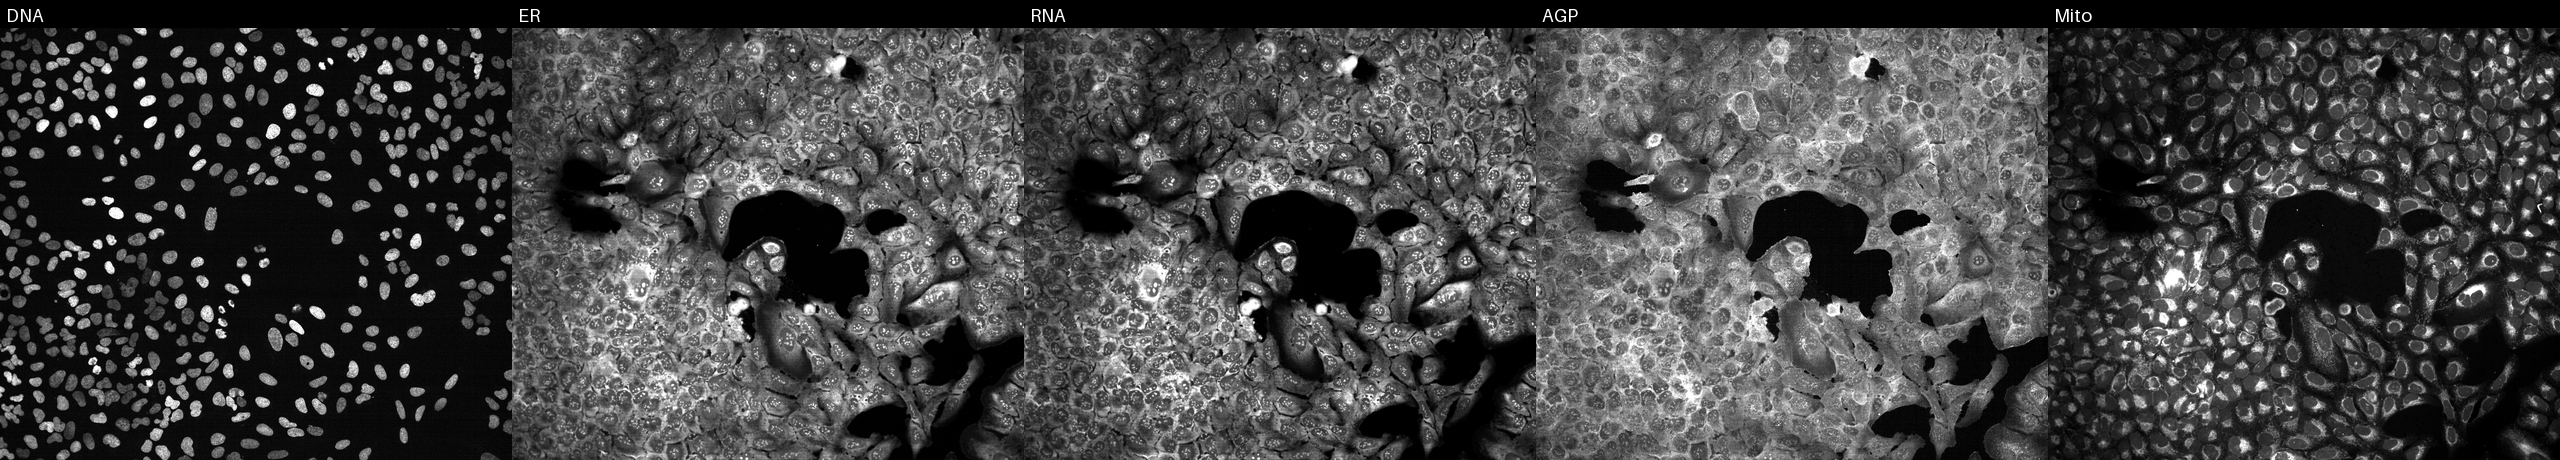
High-content fluorescence microscopy (Cell Painting). Cell line: U2OS. Perturbation: with NLRP14 knocked out by CRISPR. The five panels, left to right, show Hoechst 33342, concanavalin A, SYTO 14, phalloidin and WGA, MitoTracker.